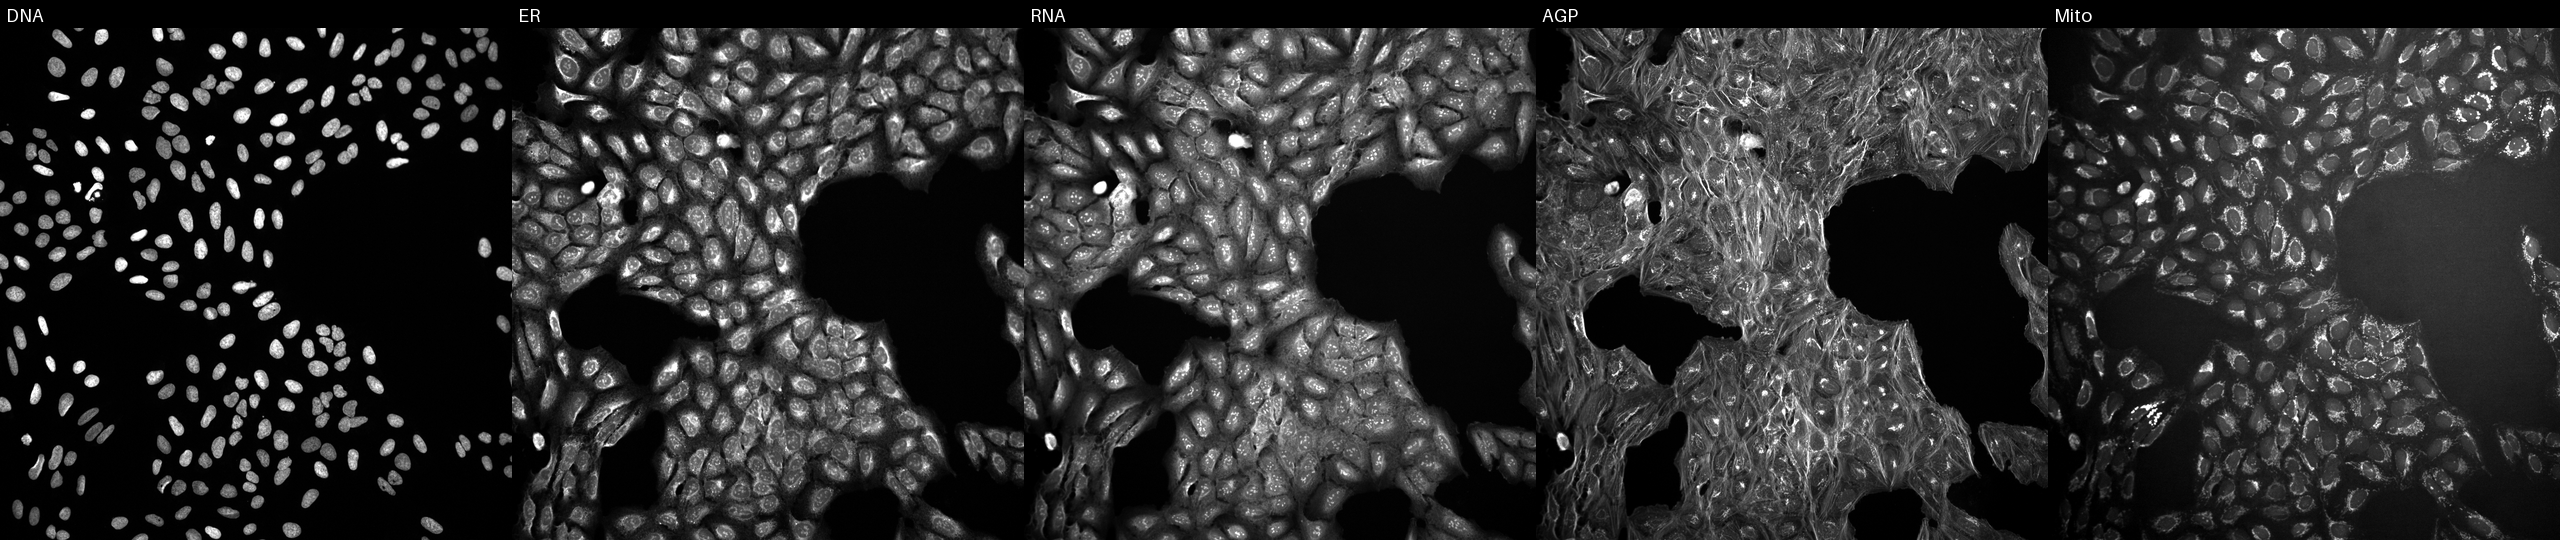
High-content fluorescence microscopy (Cell Painting). Cell line: U2OS. Perturbation: exposed to a small-molecule compound (InChIKey NZIYWSHDMNUXQP-UHFFFAOYSA-N). Channels (left→right): DNA, ER, RNA, AGP, and Mito. Source 10, plate Dest210531-152324, well H15.